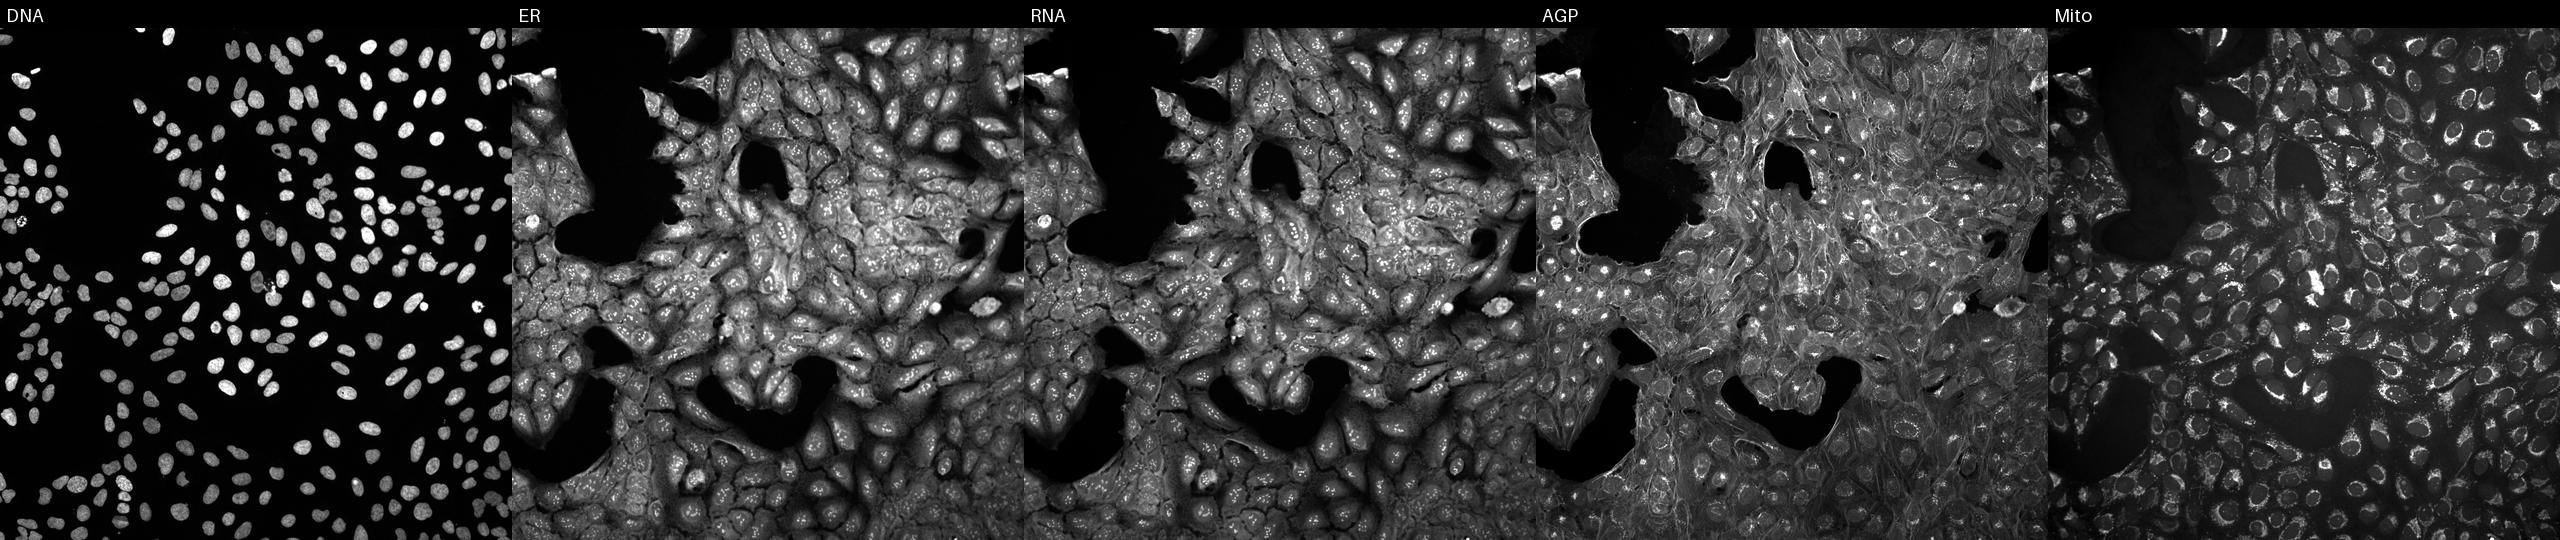
High-content fluorescence microscopy (Cell Painting). Cell line: U2OS. Perturbation: in an empty control well (no perturbation) (JUMP id JCP2022_999999). Channels (left→right): DNA (nuclei); ER (endoplasmic reticulum); RNA (nucleoli and cytoplasmic RNA); AGP (actin cytoskeleton, Golgi, and plasma membrane); Mito (mitochondria).